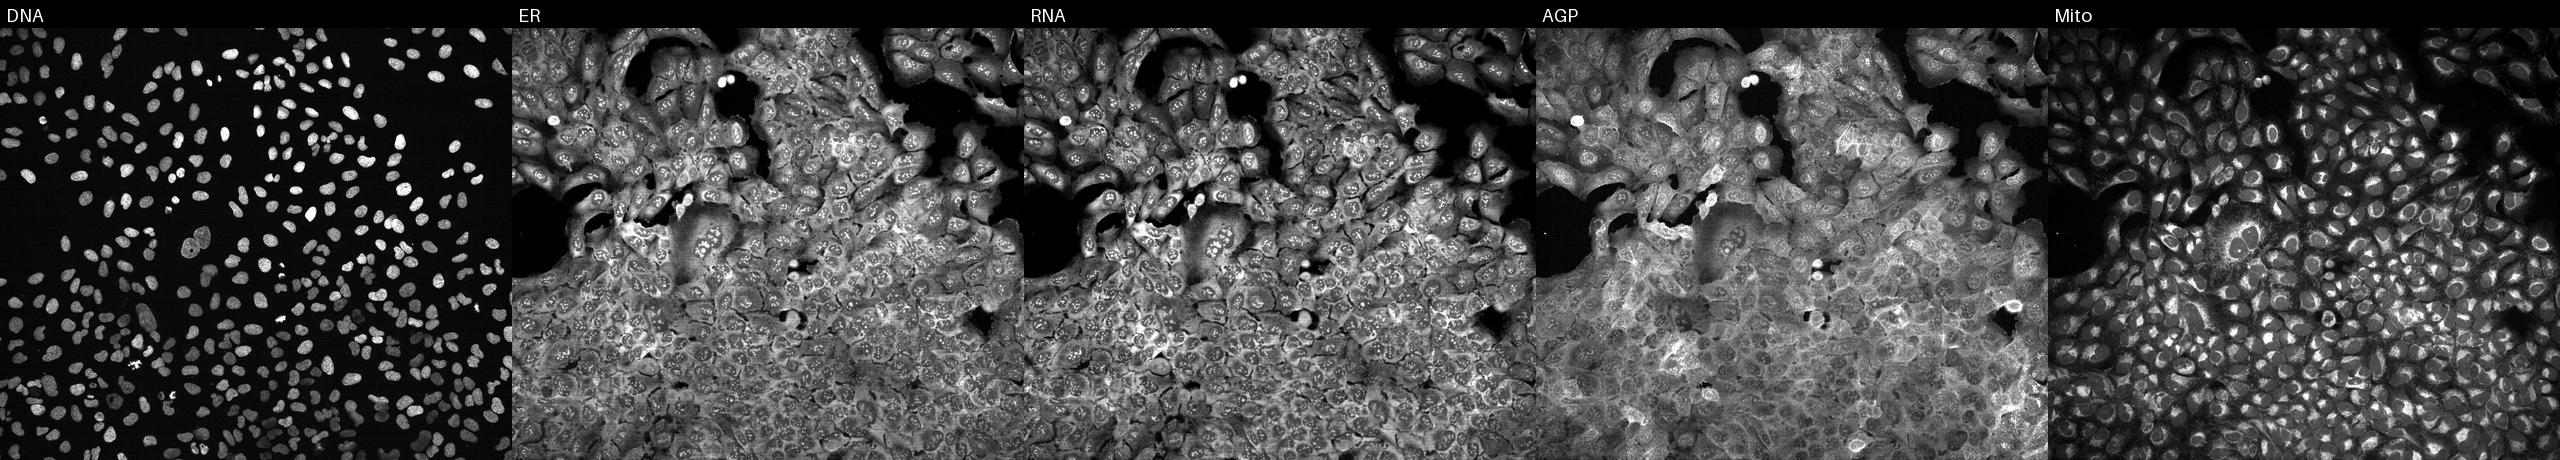
This image strip shows the five Cell Painting channels for a single field of U2OS cells following CRISPR knockout of IL10RA (JUMP id JCP2022_803361). Panels show, left to right, DNA (nuclei); ER (endoplasmic reticulum); RNA (nucleoli and cytoplasmic RNA); AGP (actin cytoskeleton, Golgi, and plasma membrane); Mito (mitochondria).